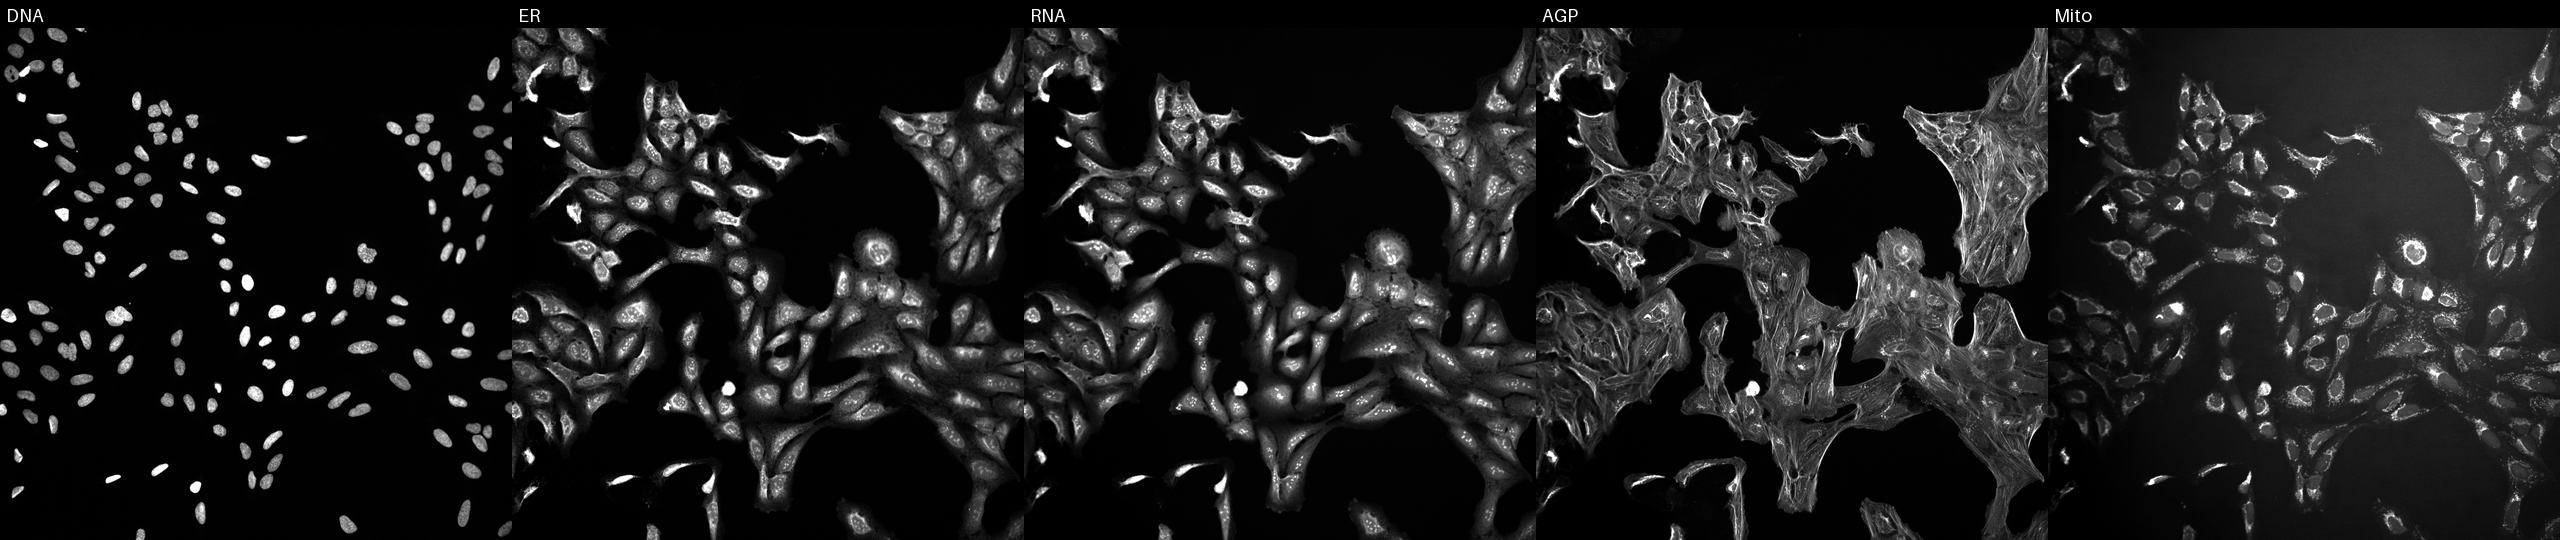
Panels show, left to right, DNA (nuclei); ER (endoplasmic reticulum); RNA (nucleoli and cytoplasmic RNA); AGP (actin cytoskeleton, Golgi, and plasma membrane); Mito (mitochondria). U2OS osteosarcoma cells perturbed with a small-molecule compound. Cell Painting assay, JUMP-CP dataset. Source 10, plate Dest210727-153003, well F18.